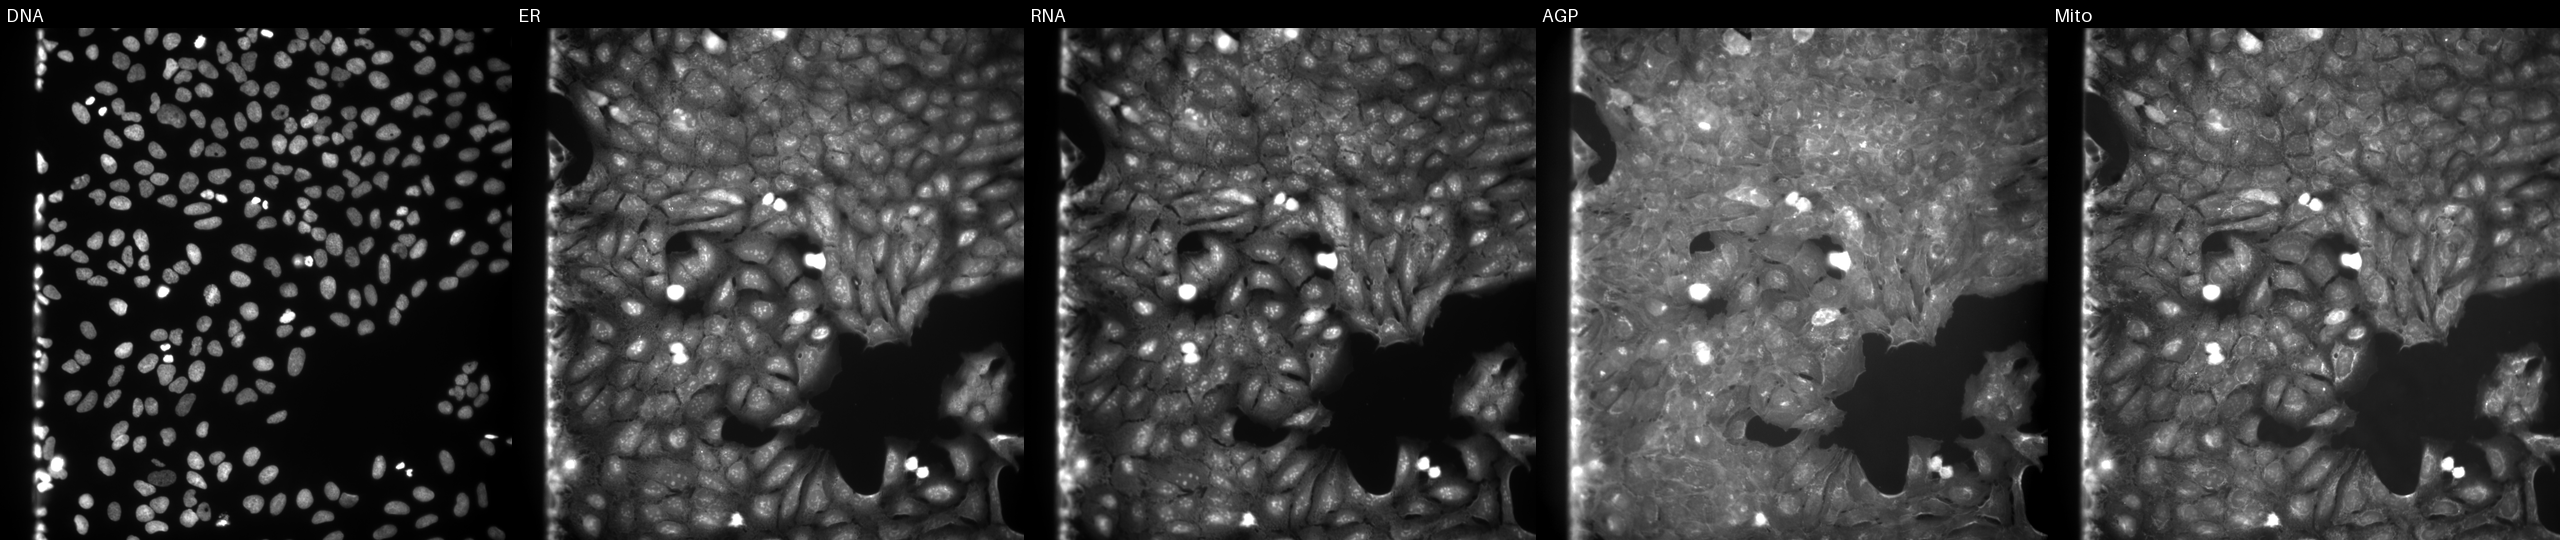
High-content fluorescence microscopy (Cell Painting). Cell line: U2OS. Perturbation: exposed to a small-molecule compound (InChIKey YRZGYZAAOZVGMI-UHFFFAOYSA-N) (JUMP id JCP2022_110463). Channels (left→right): DNA (nuclei); ER (endoplasmic reticulum); RNA (nucleoli and cytoplasmic RNA); AGP (actin cytoskeleton, Golgi, and plasma membrane); Mito (mitochondria).